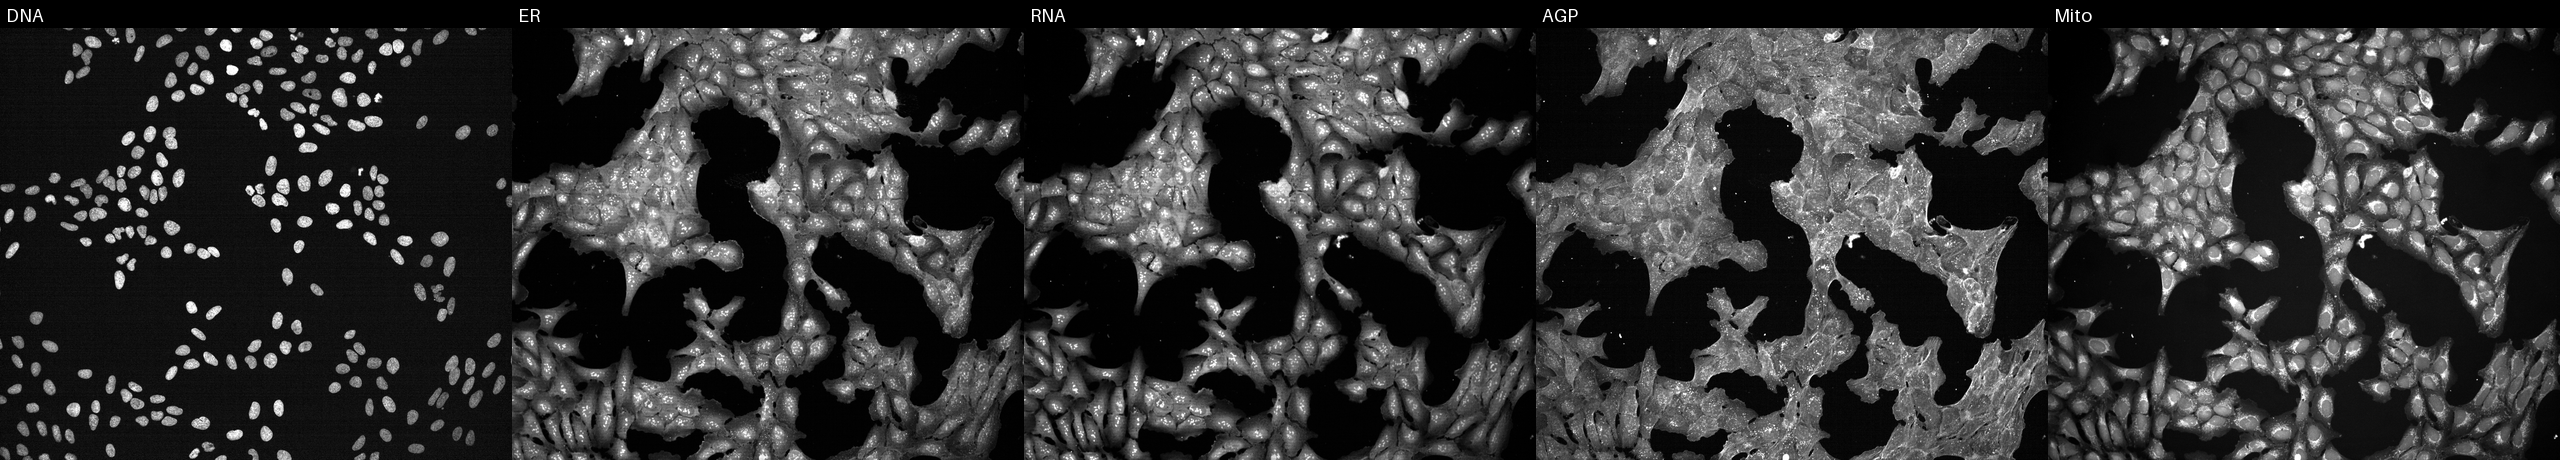
Channels (left→right): DNA, ER, RNA, AGP, and Mito. U2OS osteosarcoma cells exposed to a small-molecule compound (InChIKey ZYGHJZDHTFUPRJ-UHFFFAOYSA-N) (JUMP id JCP2022_116437). Cell Painting assay, JUMP-CP dataset.